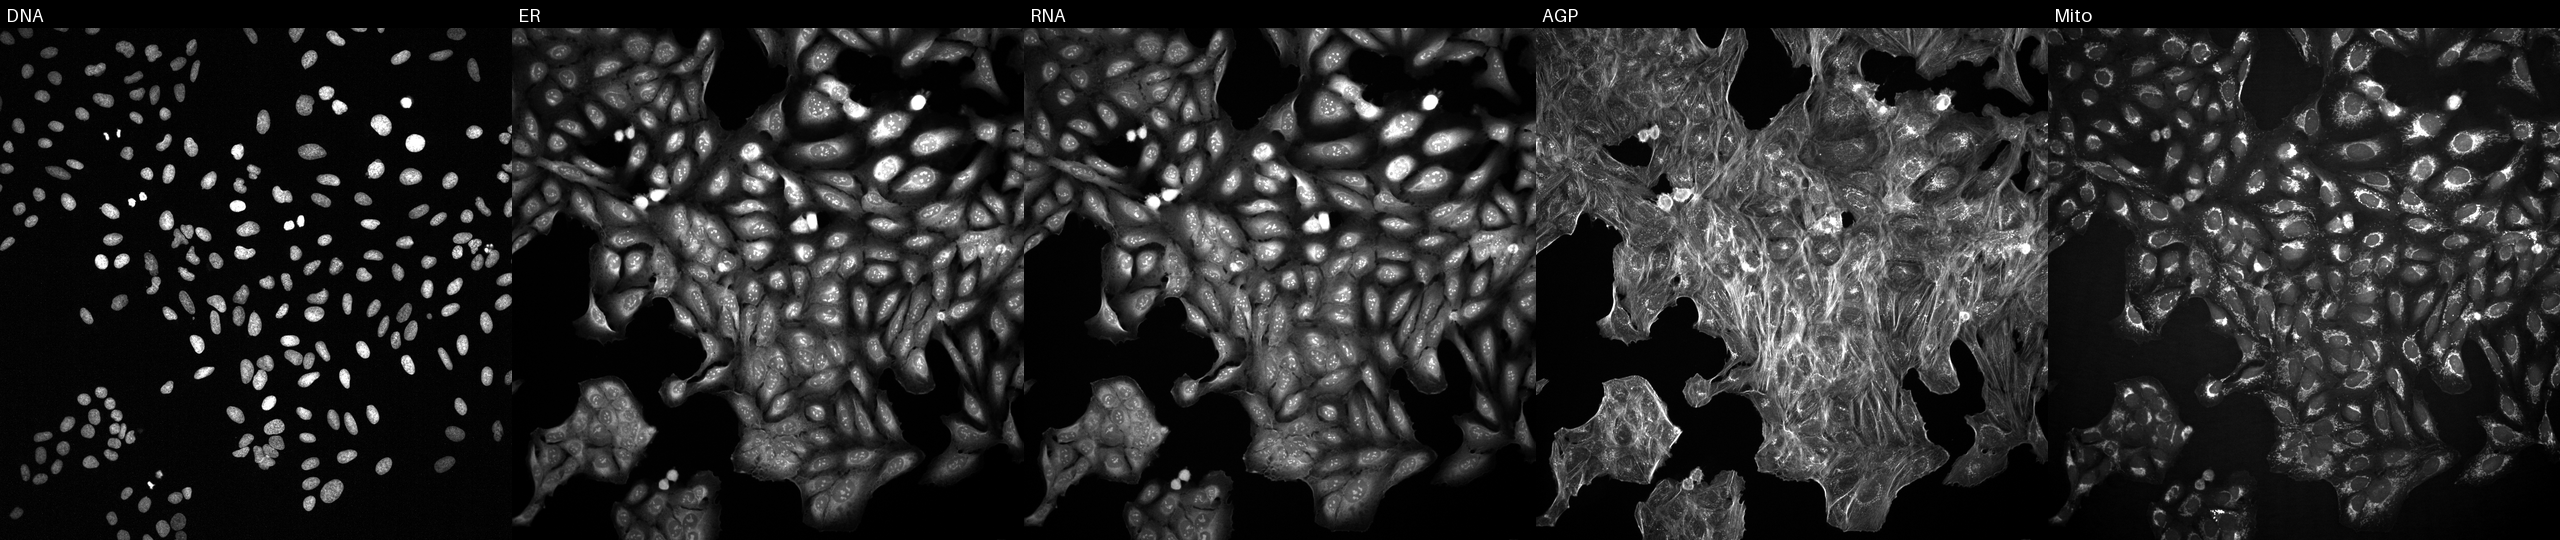
Five-channel Cell Painting image of U2OS cells exposed to a small-molecule compound (InChIKey GTXIBCRXNKXKCF-UHFFFAOYSA-N) (JUMP id JCP2022_027742). Channels (left→right): Hoechst 33342, concanavalin A, SYTO 14, phalloidin and WGA, MitoTracker.